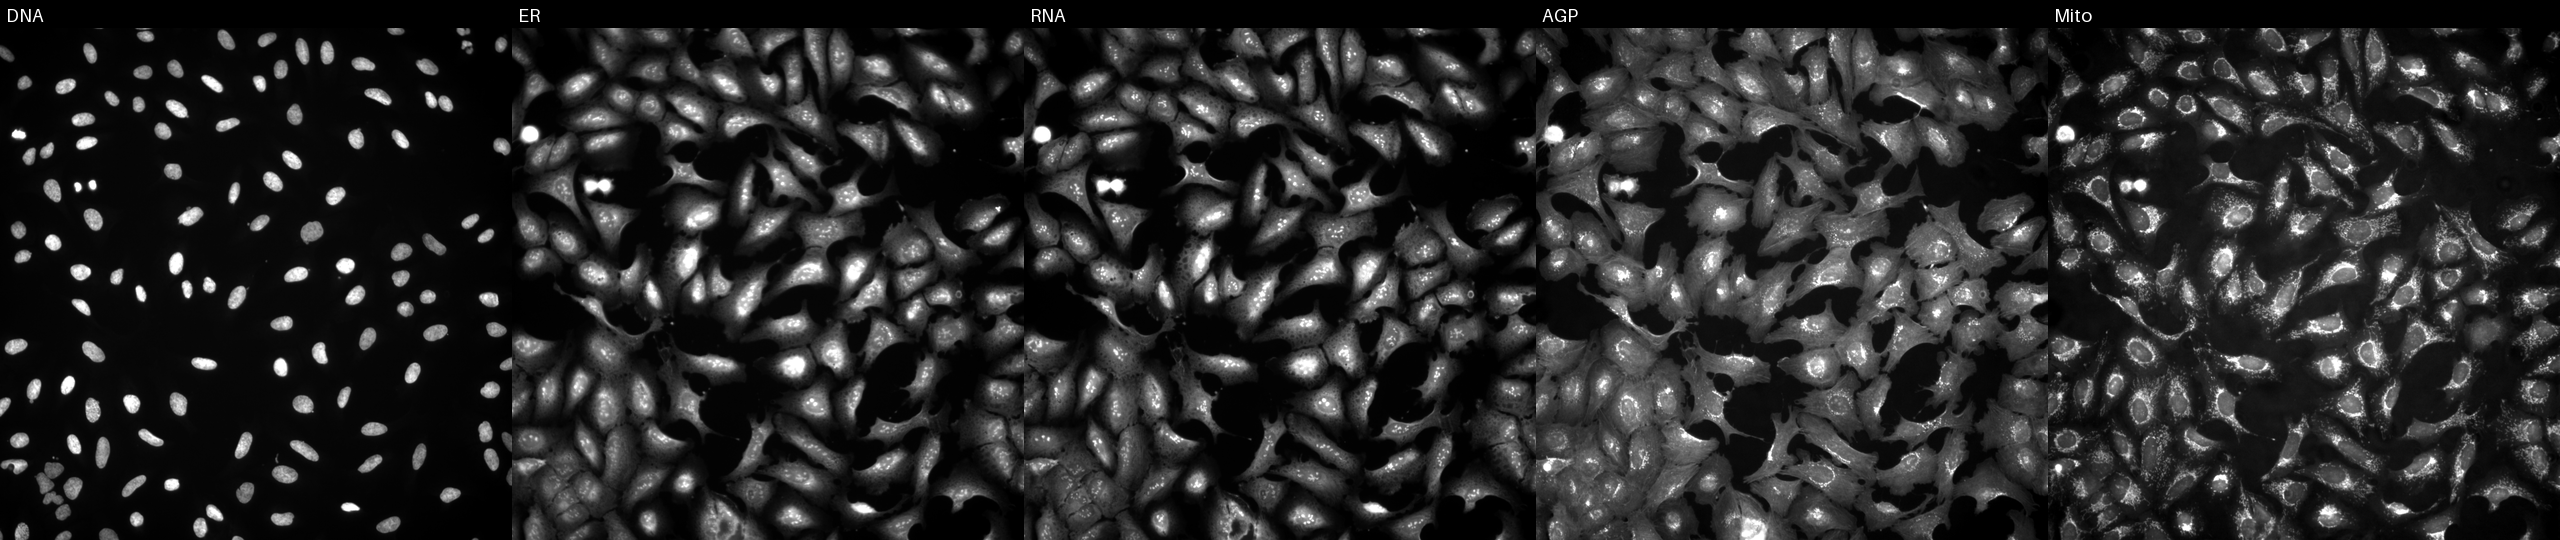
Five-channel Cell Painting image of U2OS cells transduced with an ORF construct for GFM1 (JUMP id JCP2022_904198). The five panels, left to right, show DNA (nuclei); ER (endoplasmic reticulum); RNA (nucleoli and cytoplasmic RNA); AGP (actin cytoskeleton, Golgi, and plasma membrane); Mito (mitochondria).